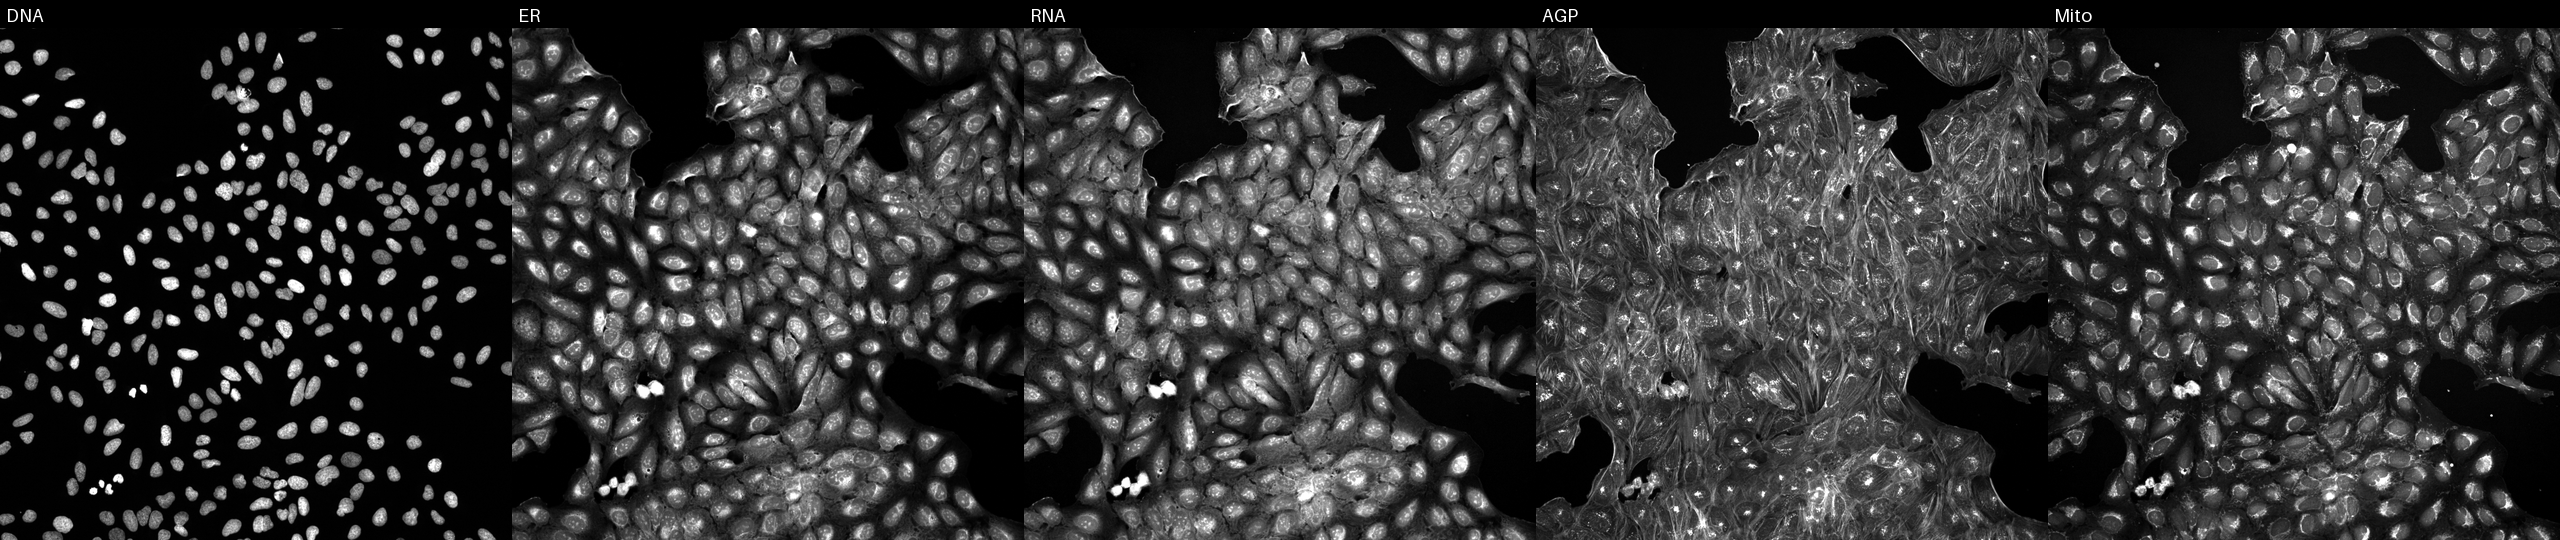
Five-channel Cell Painting image of U2OS cells treated with quinidine (positive-control compound). Channels (left→right): Hoechst 33342, concanavalin A, SYTO 14, phalloidin and WGA, MitoTracker.